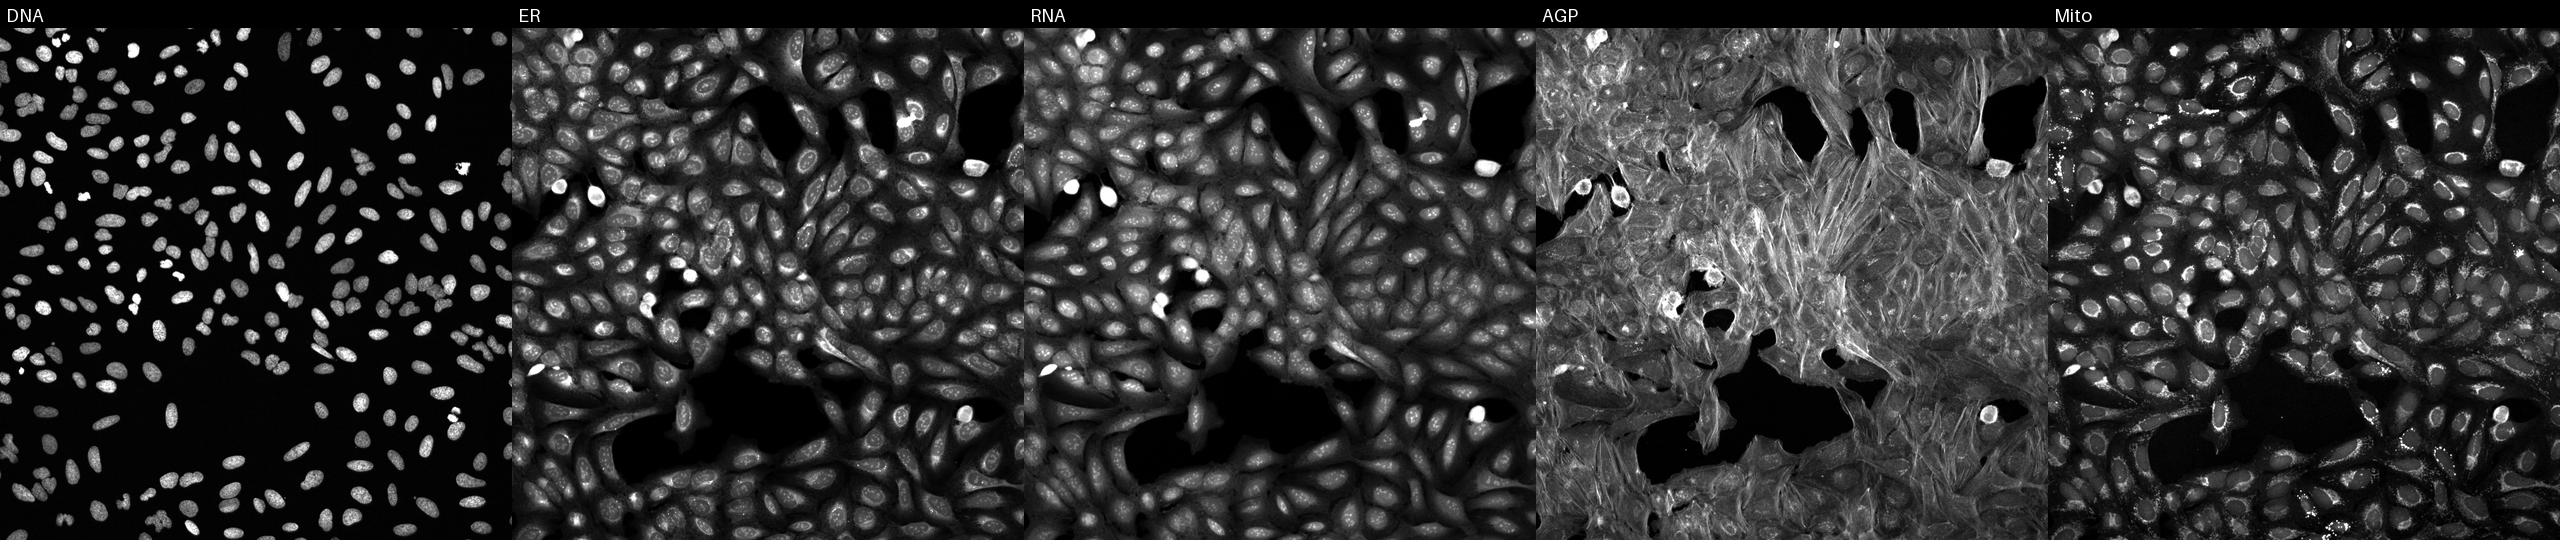
Five-channel Cell Painting image of U2OS cells exposed to a small-molecule compound (InChIKey DIOPCKXMTSJICP-UHFFFAOYSA-N) [SMILES: Cc1ccc(C)c(NC(=O)c2cc3nc(C)ccc3o2)c1] (JUMP id JCP2022_016139). From left to right: DNA, ER, RNA, AGP, and Mito. Source 6, plate 110000293083, well N12.